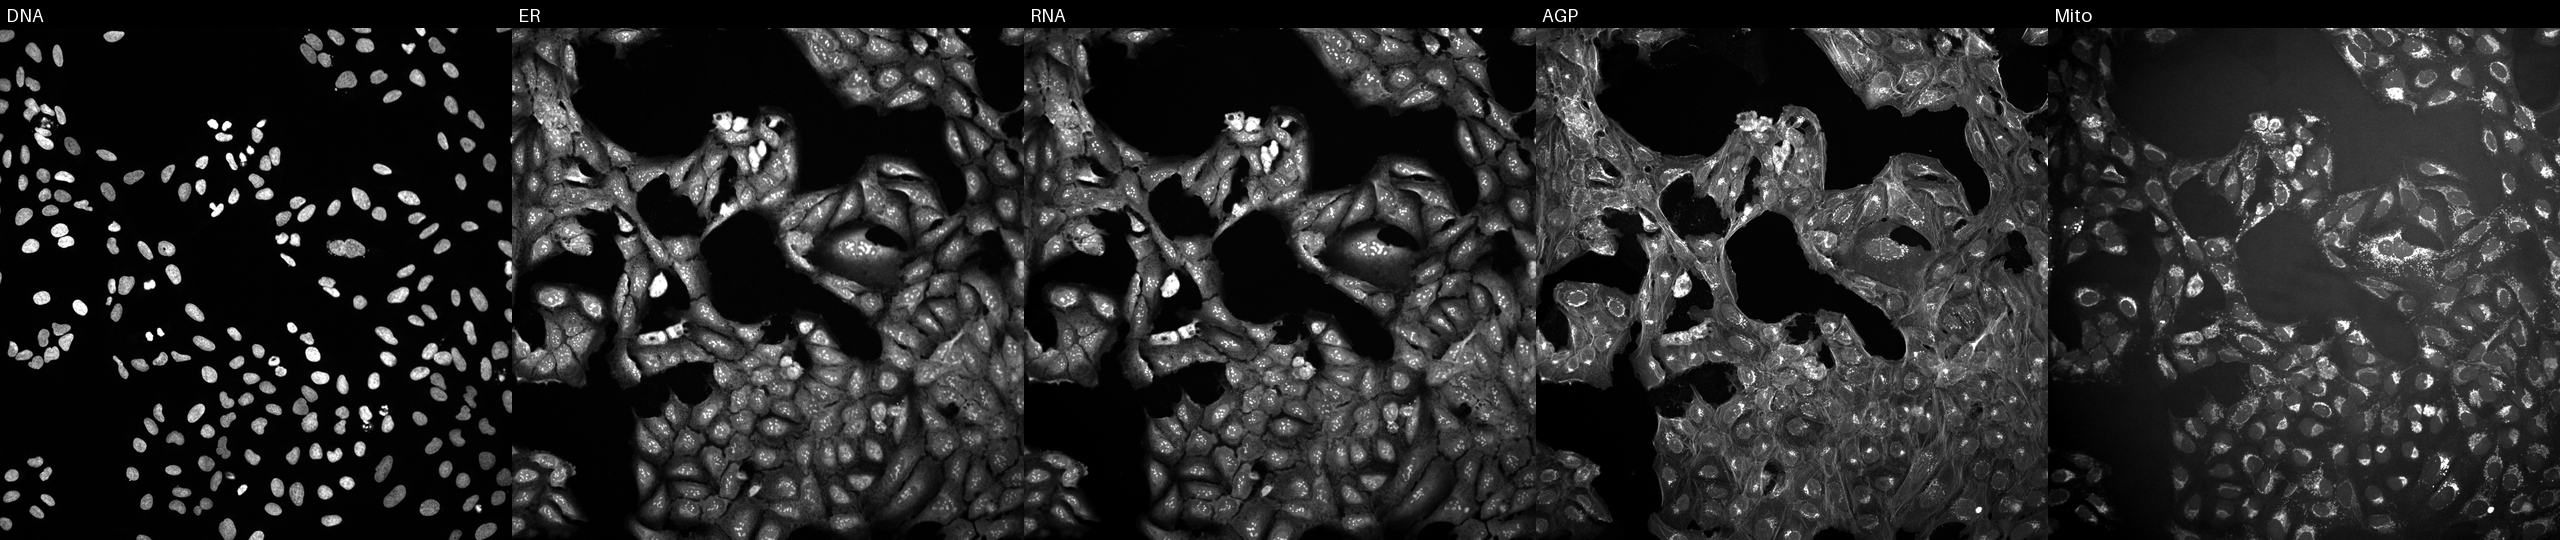
The five panels, left to right, show DNA (nuclei); ER (endoplasmic reticulum); RNA (nucleoli and cytoplasmic RNA); AGP (actin cytoskeleton, Golgi, and plasma membrane); Mito (mitochondria). U2OS osteosarcoma cells perturbed with a small-molecule compound (InChIKey HPELSBFCCYRVKF-UHFFFAOYSA-N). Cell Painting assay, JUMP-CP dataset.